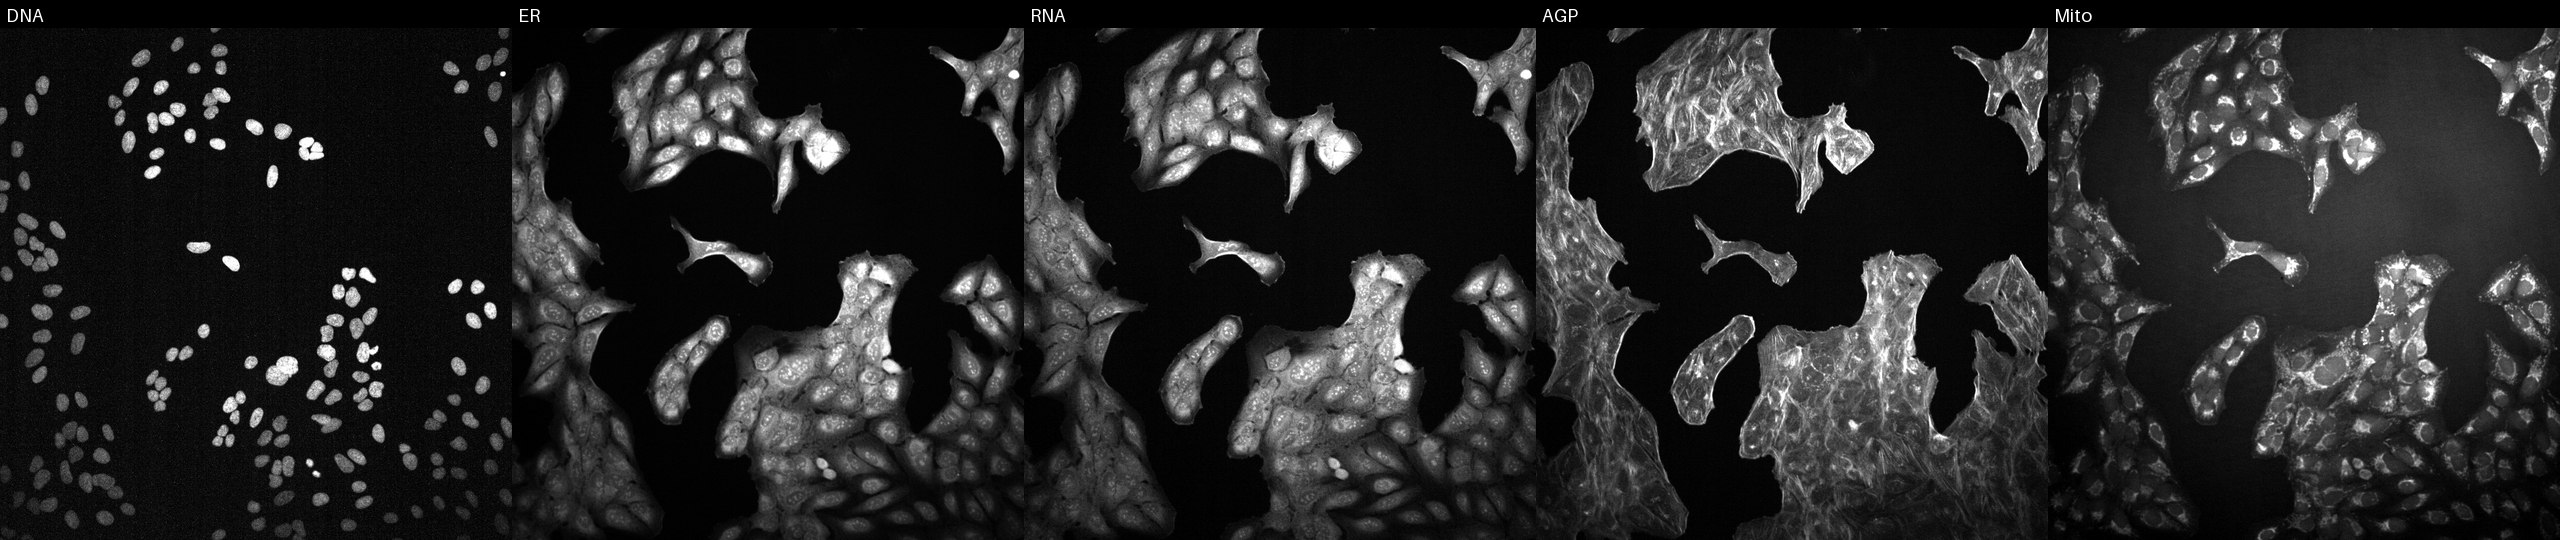
Five-channel Cell Painting image of U2OS cells treated with a small-molecule compound (InChIKey KJFMBFZCATUALV-UHFFFAOYSA-N) (JUMP id JCP2022_044972). From left to right: DNA (nuclei); ER (endoplasmic reticulum); RNA (nucleoli and cytoplasmic RNA); AGP (actin cytoskeleton, Golgi, and plasma membrane); Mito (mitochondria). Source 2, plate 1053599503, well O16.